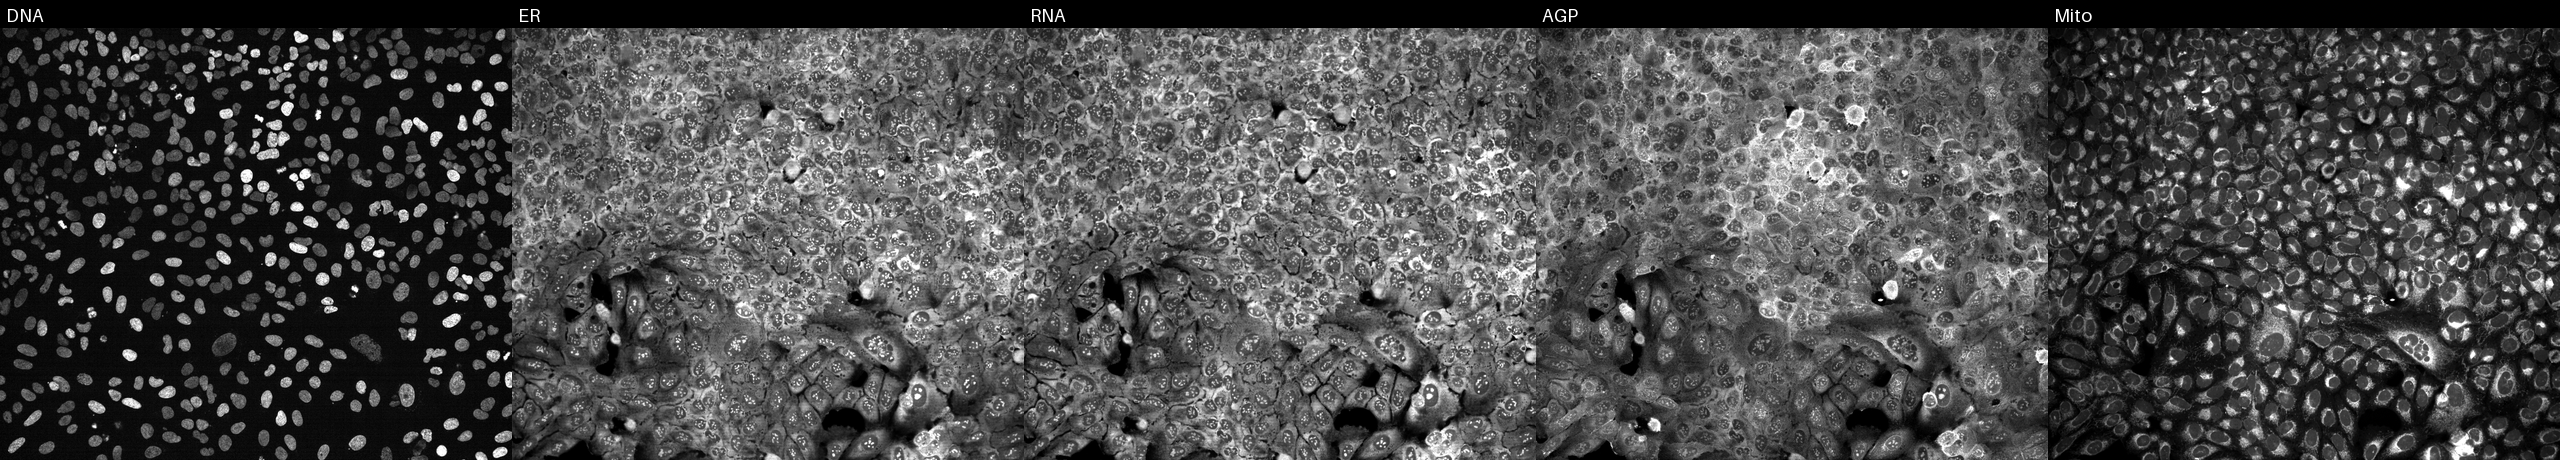
U2OS cells, Cell Painting assay, CRISPR-edited to disrupt B3GNT2 (JUMP id JCP2022_800780). Panels show, left to right, DNA (nuclei); ER (endoplasmic reticulum); RNA (nucleoli and cytoplasmic RNA); AGP (actin cytoskeleton, Golgi, and plasma membrane); Mito (mitochondria). Each panel is percentile-stretched 16-bit fluorescence. Source 13, plate CP-CC9-R4-03, well D15.